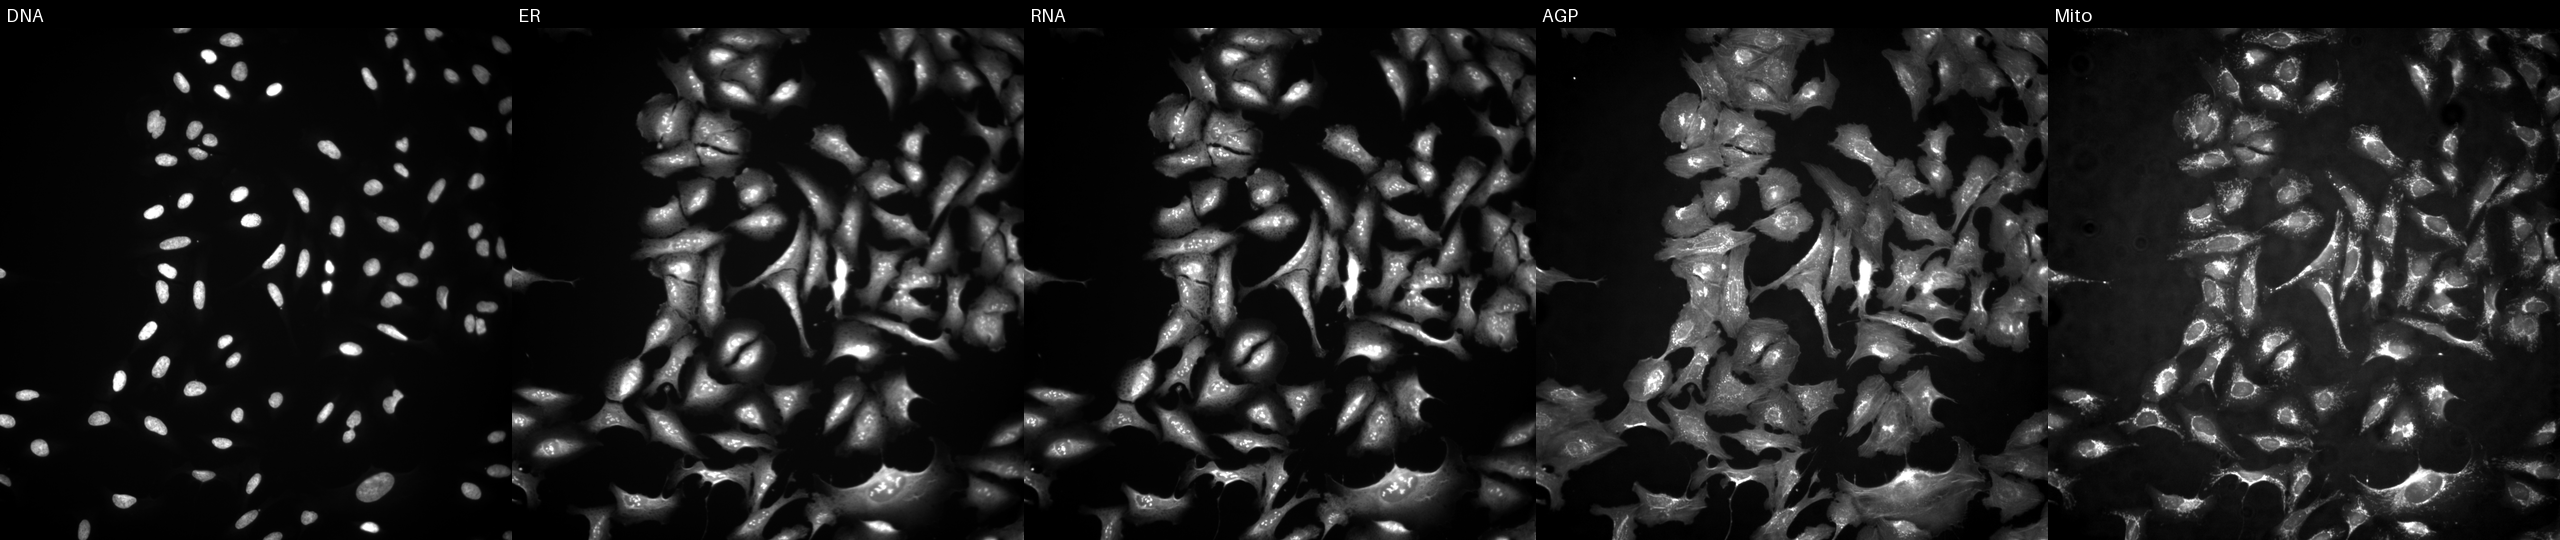
Five-channel Cell Painting image of U2OS cells with KLHDC9 overexpressed (ORF). Channels (left→right): Hoechst 33342, concanavalin A, SYTO 14, phalloidin and WGA, MitoTracker. Source 4, plate BR00117035, well K18.